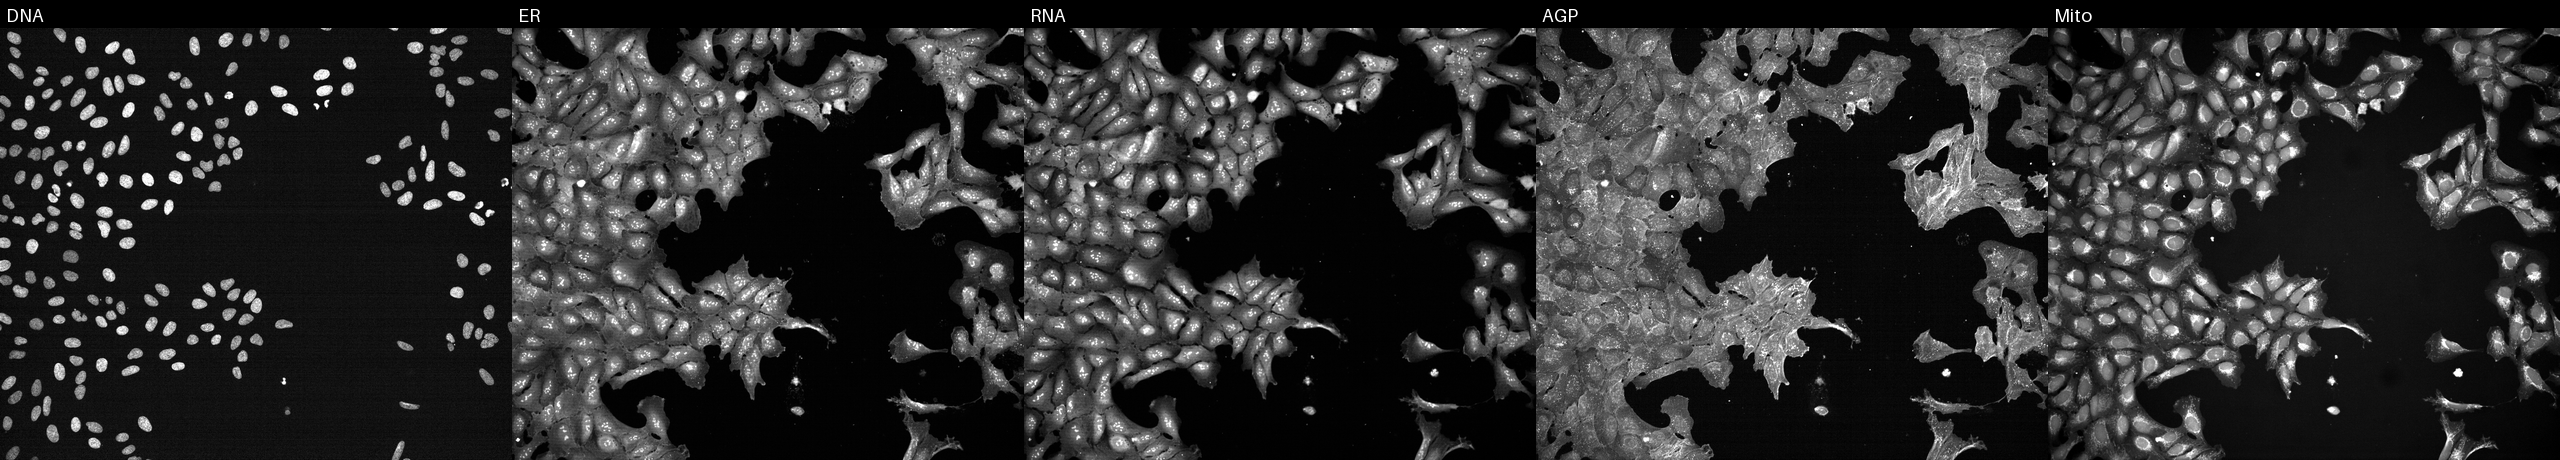
JUMP Cell Painting — TARGET2 plate. U2OS cells exposed to DMSO alone as a negative control. The five panels, left to right, show Hoechst 33342, concanavalin A, SYTO 14, phalloidin and WGA, MitoTracker. Source 7, plate CP2-SC1-25, well G19.